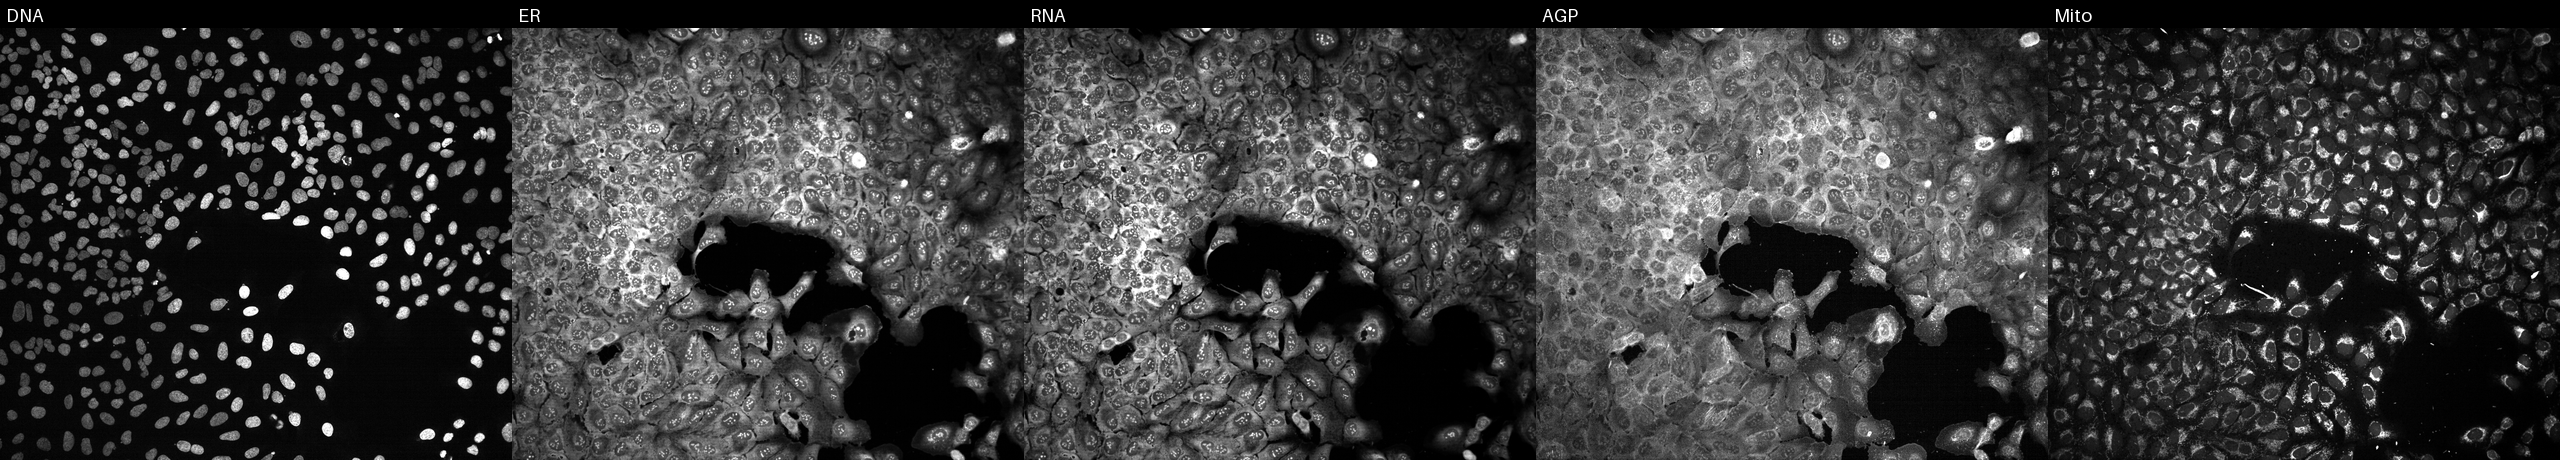
Panels show, left to right, DNA, ER, RNA, AGP, and Mito. U2OS osteosarcoma cells with FAHD2B knocked out by CRISPR. Cell Painting assay, JUMP-CP dataset.